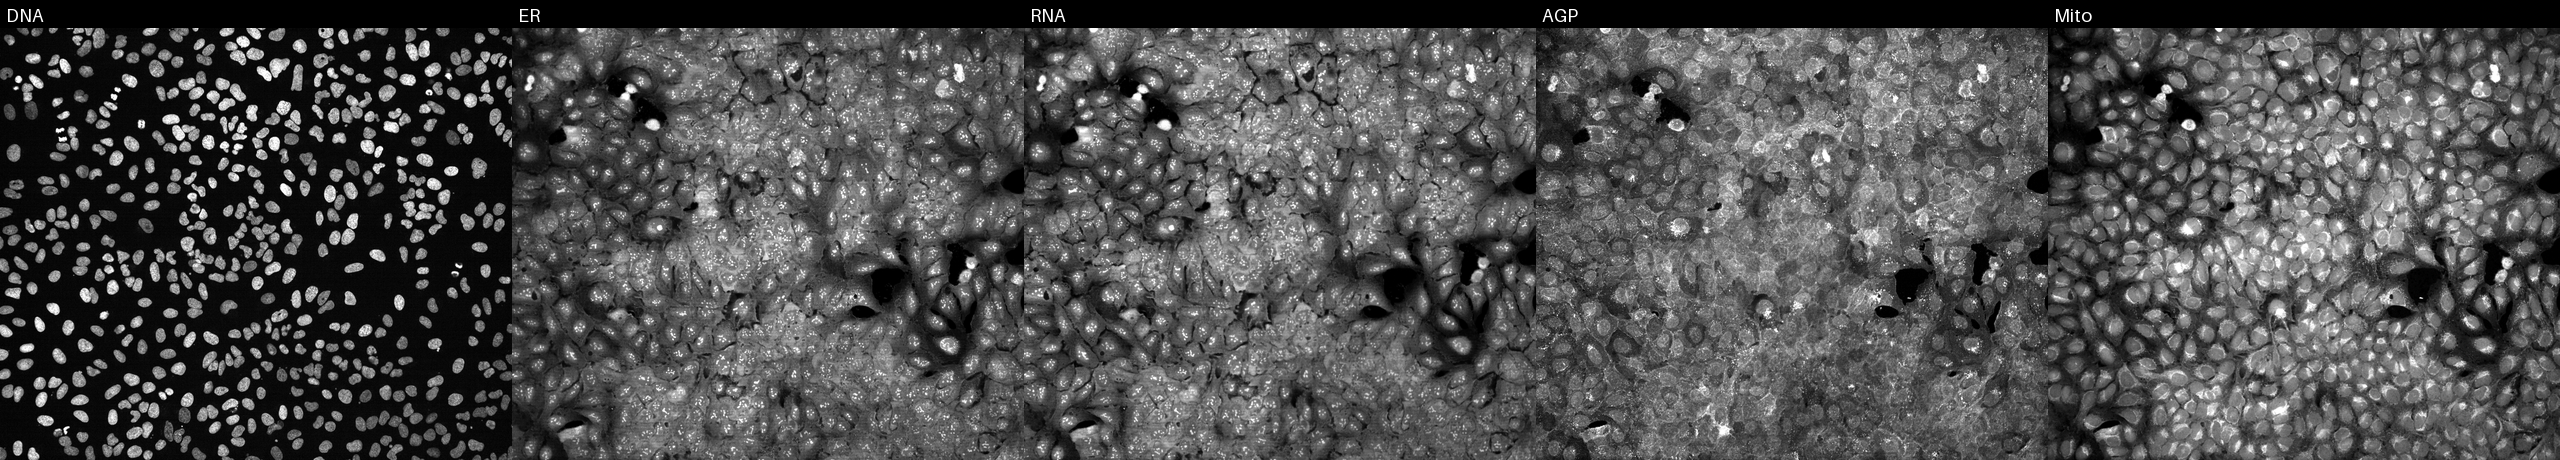
High-content fluorescence microscopy (Cell Painting). Cell line: U2OS. Perturbation: following CRISPR knockout of APOBEC3B. The five panels, left to right, show DNA (nuclei); ER (endoplasmic reticulum); RNA (nucleoli and cytoplasmic RNA); AGP (actin cytoskeleton, Golgi, and plasma membrane); Mito (mitochondria).